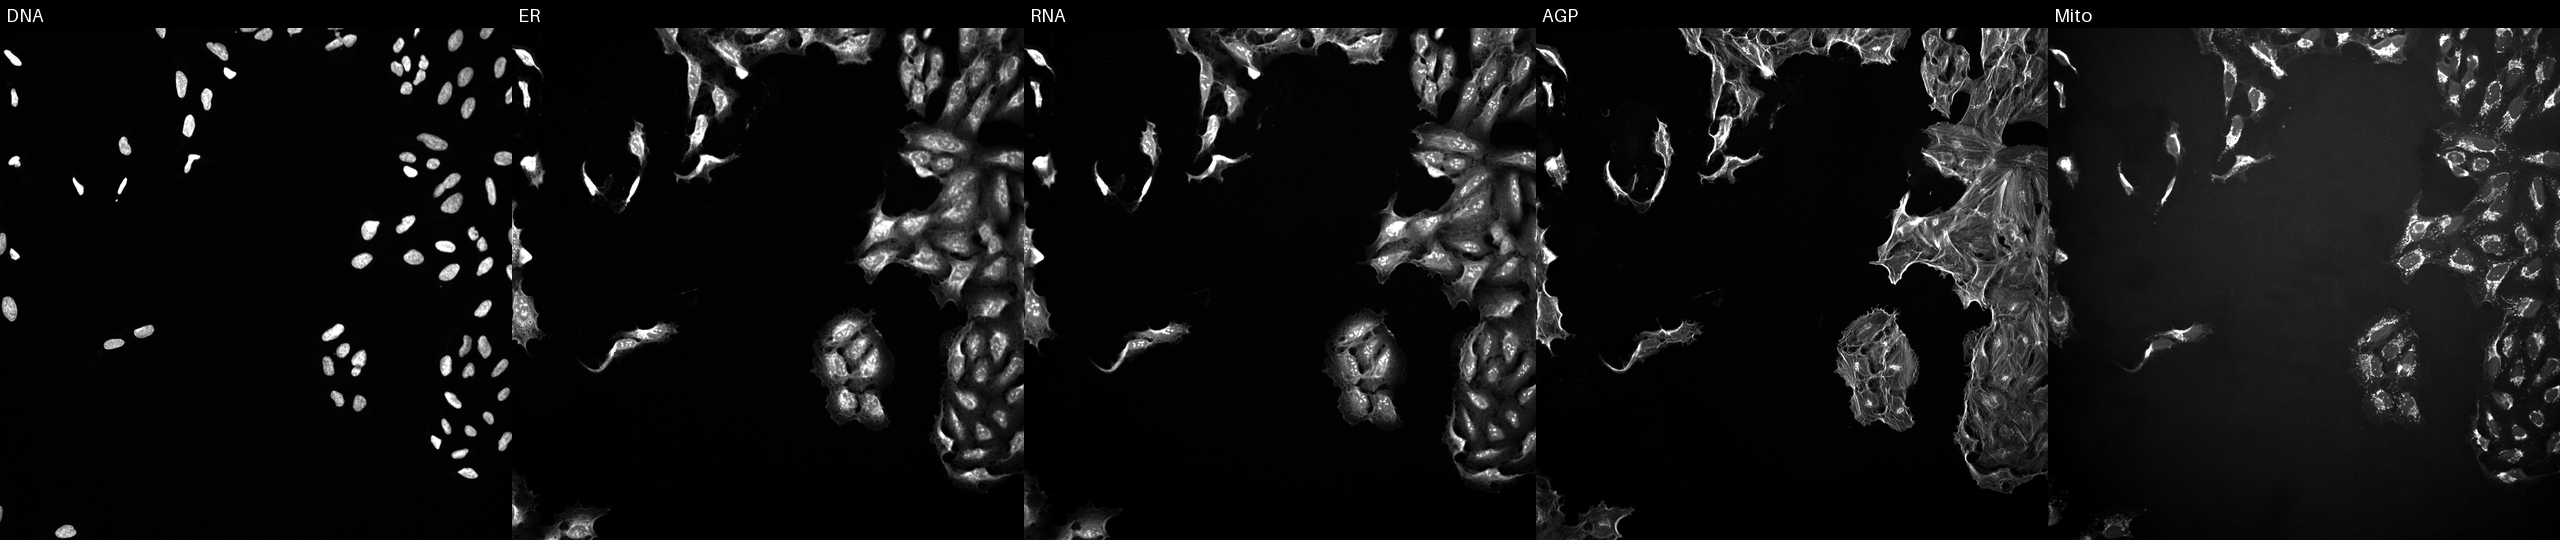
This image strip shows the five Cell Painting channels for a single field of U2OS cells perturbed with a small-molecule compound (JUMP id JCP2022_071733). Channels (left→right): Hoechst 33342, concanavalin A, SYTO 14, phalloidin and WGA, MitoTracker.